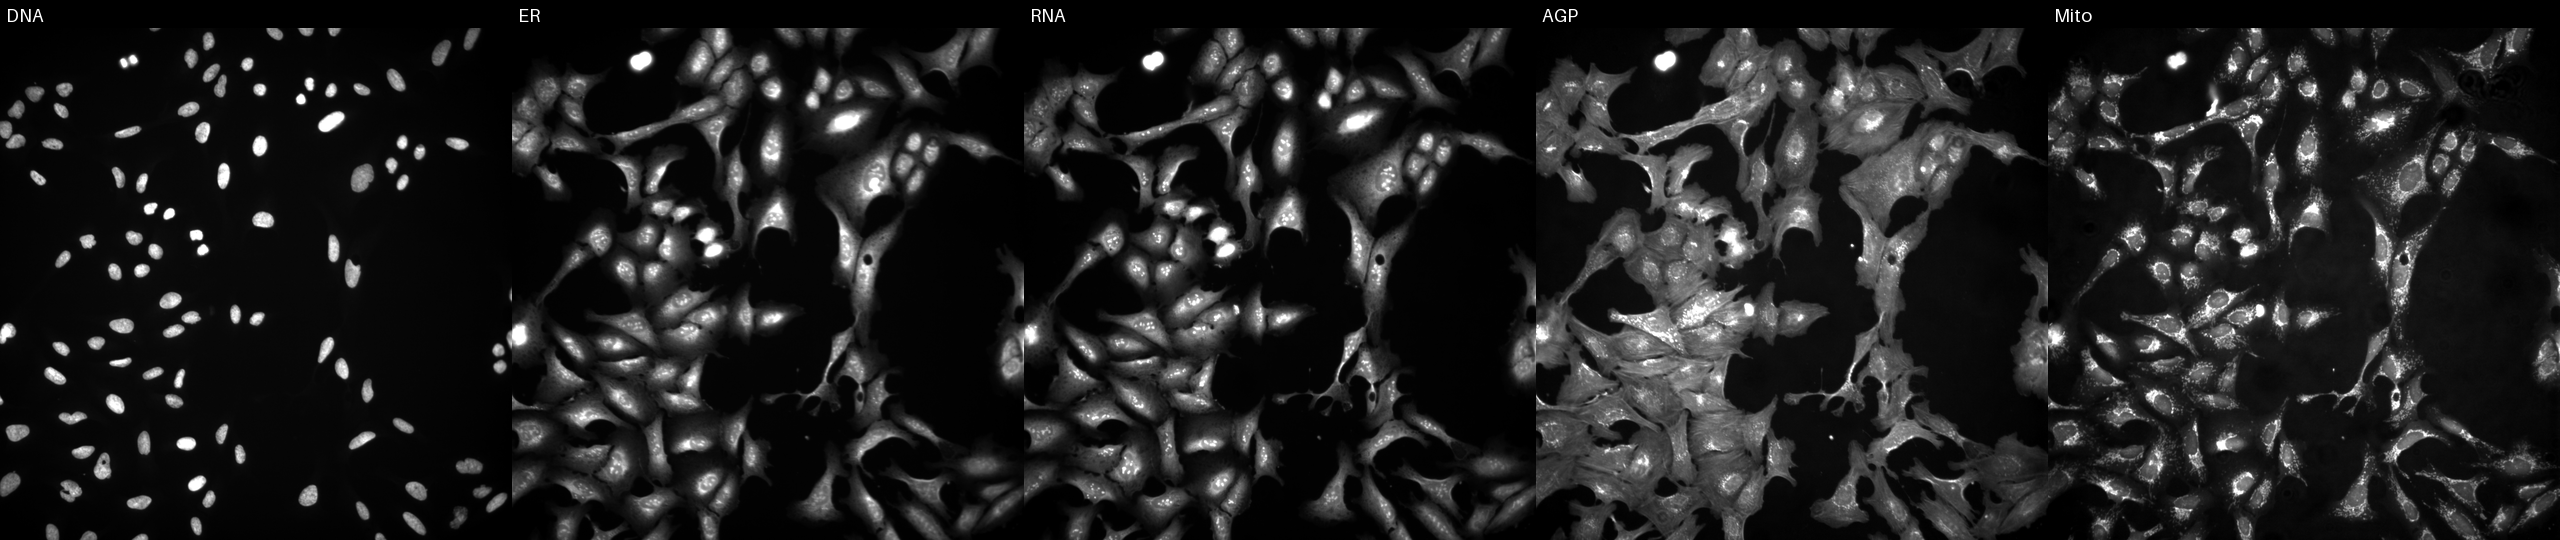
JUMP Cell Painting — ORF plate. U2OS cells expressing eGFP (ORF positive control). The five panels, left to right, show DNA, ER, RNA, AGP, and Mito.